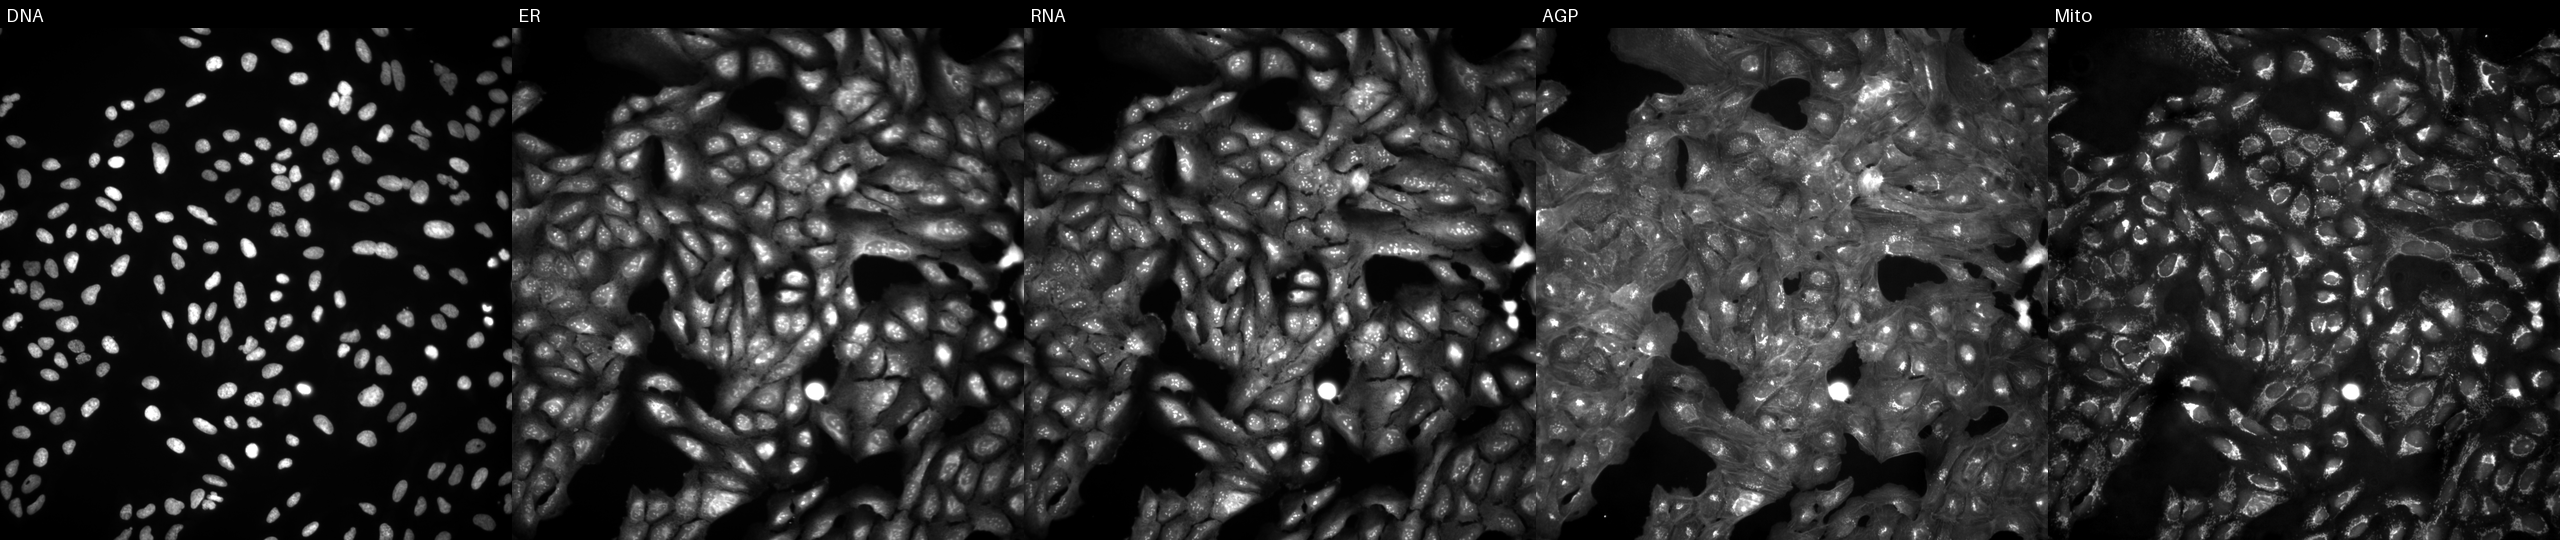
Five-channel Cell Painting image of U2OS cells in an empty control well (no perturbation) (JUMP id JCP2022_999999). The five panels, left to right, show Hoechst 33342, concanavalin A, SYTO 14, phalloidin and WGA, MitoTracker.